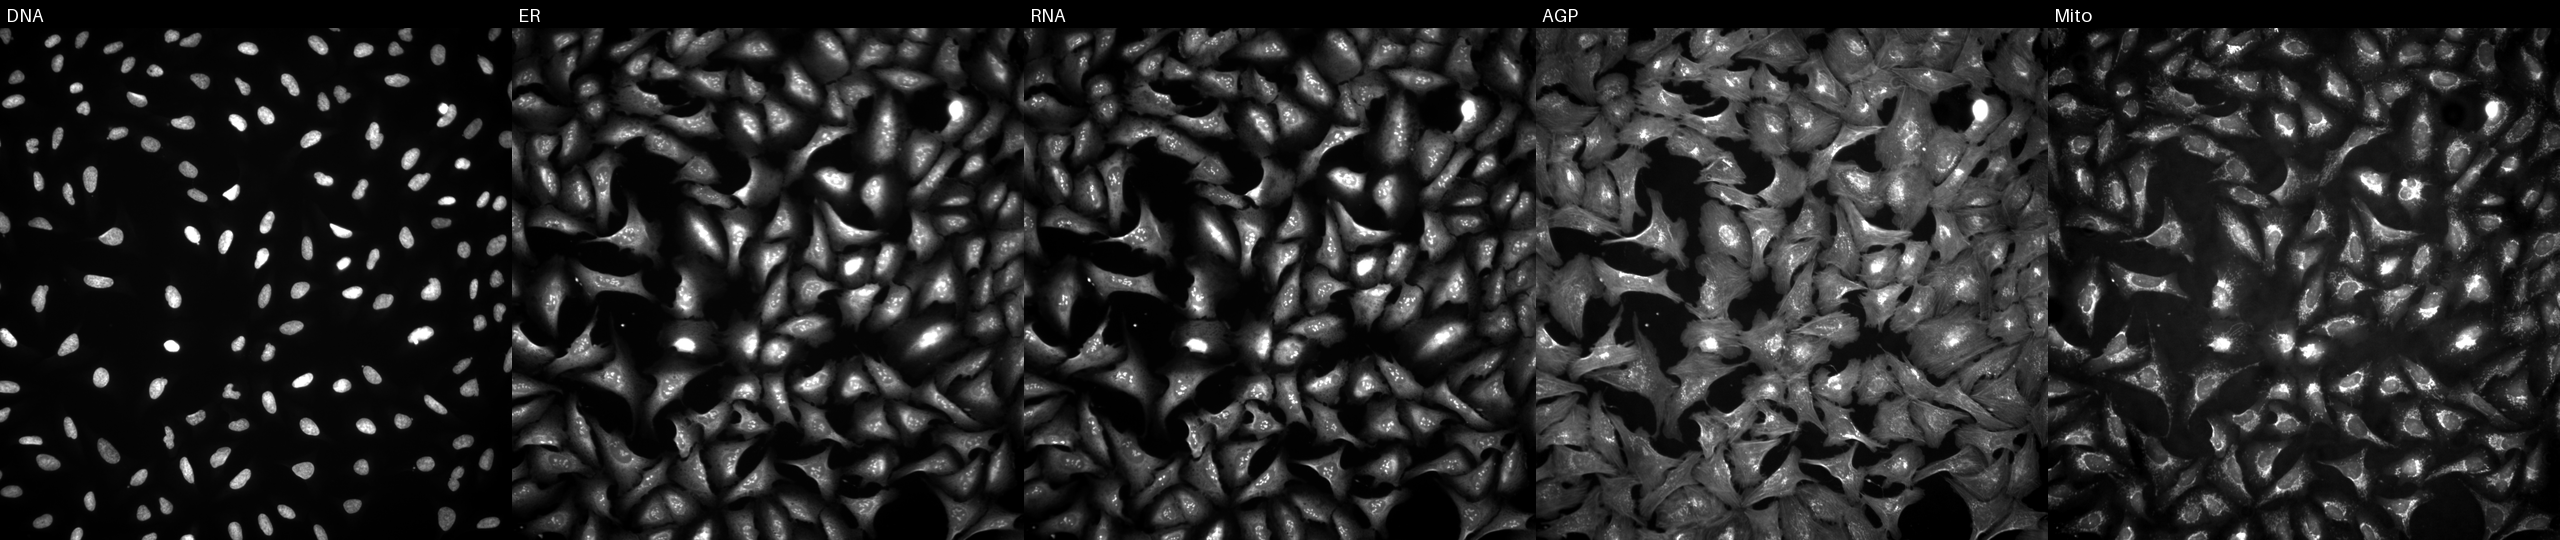
JUMP Cell Painting — ORF plate. U2OS cells transduced with an ORF construct for CRYGA. The five panels, left to right, show DNA (nuclei); ER (endoplasmic reticulum); RNA (nucleoli and cytoplasmic RNA); AGP (actin cytoskeleton, Golgi, and plasma membrane); Mito (mitochondria).